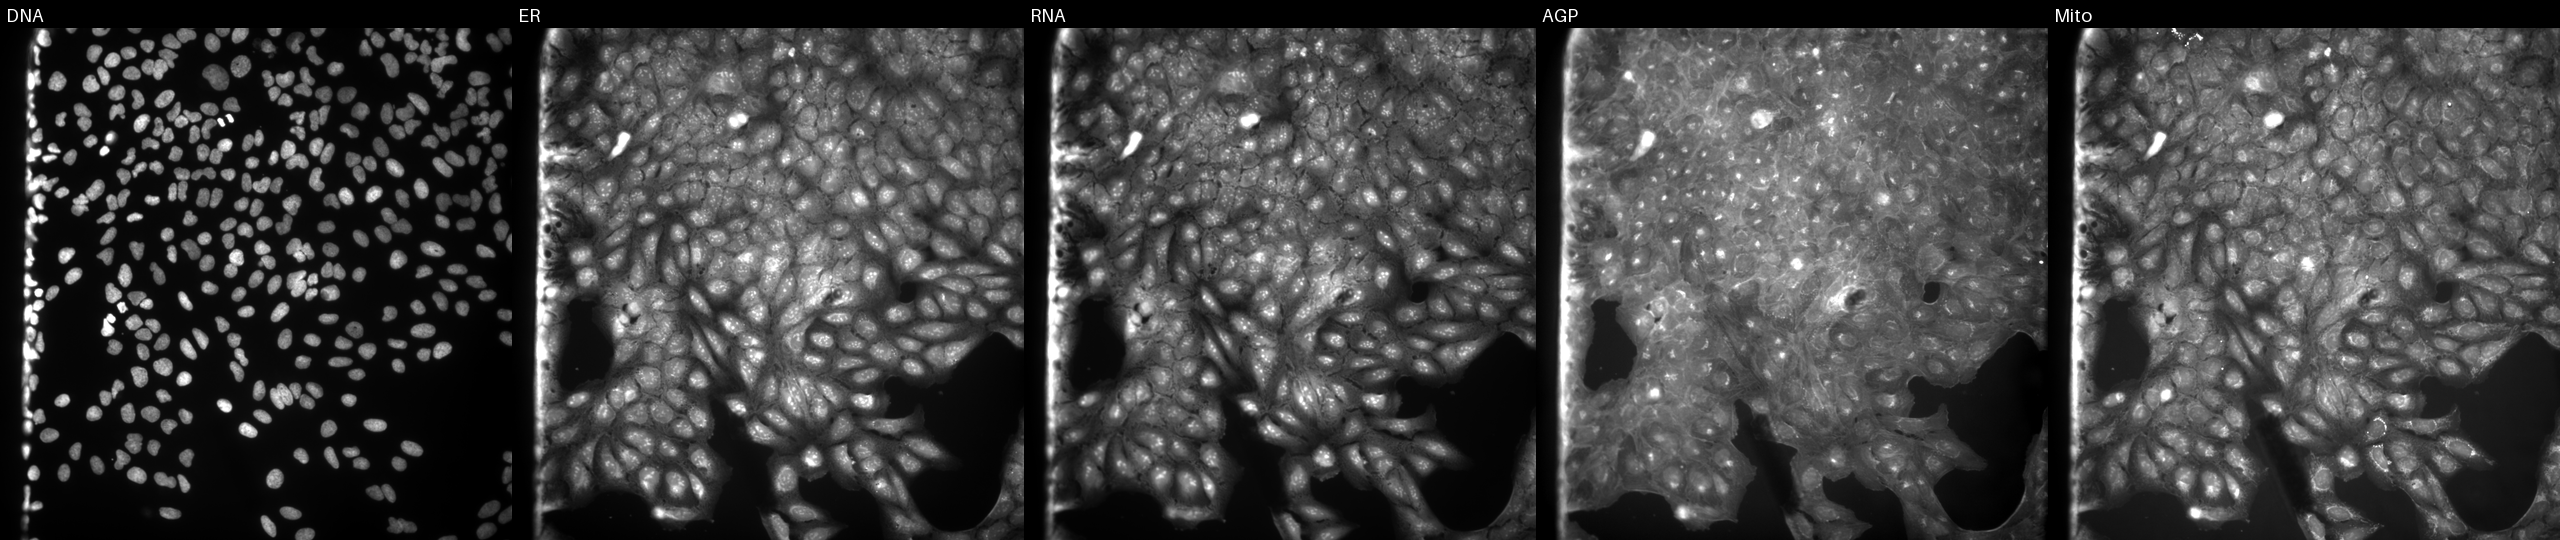
JUMP Cell Painting — COMPOUND plate. U2OS cells treated with a small-molecule compound. Panels show, left to right, DNA (nuclei); ER (endoplasmic reticulum); RNA (nucleoli and cytoplasmic RNA); AGP (actin cytoskeleton, Golgi, and plasma membrane); Mito (mitochondria). Source 9, plate GR00003382, well J08.